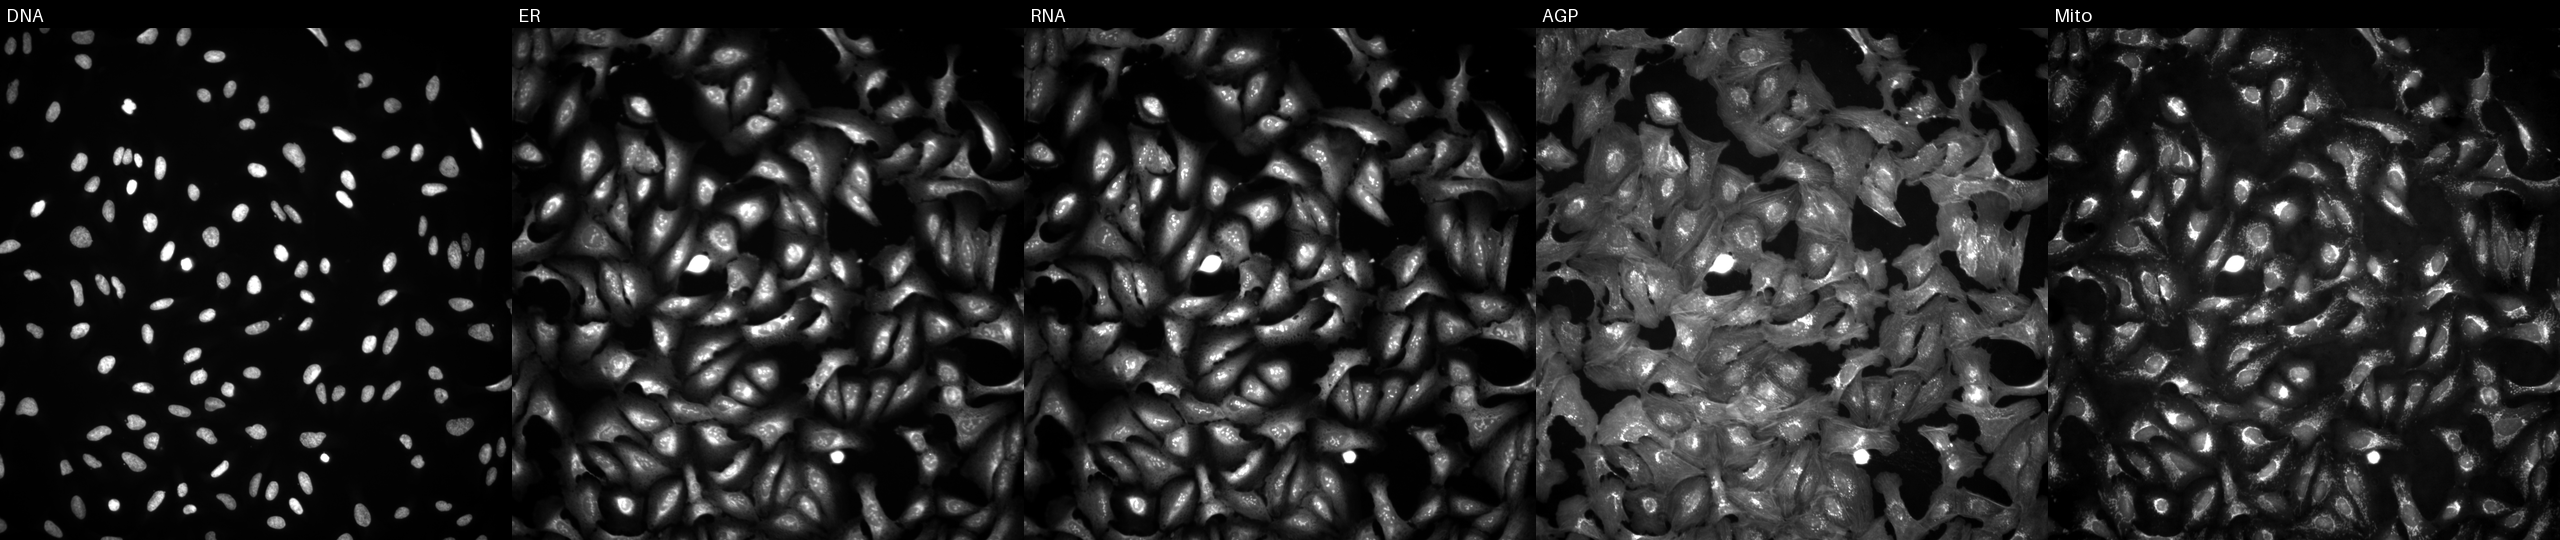
U2OS cells, Cell Painting assay, with PTPRA overexpressed (ORF). Channels (left→right): Hoechst 33342, concanavalin A, SYTO 14, phalloidin and WGA, MitoTracker. Each panel is percentile-stretched 16-bit fluorescence. Source 4, plate BR00123945, well B14.